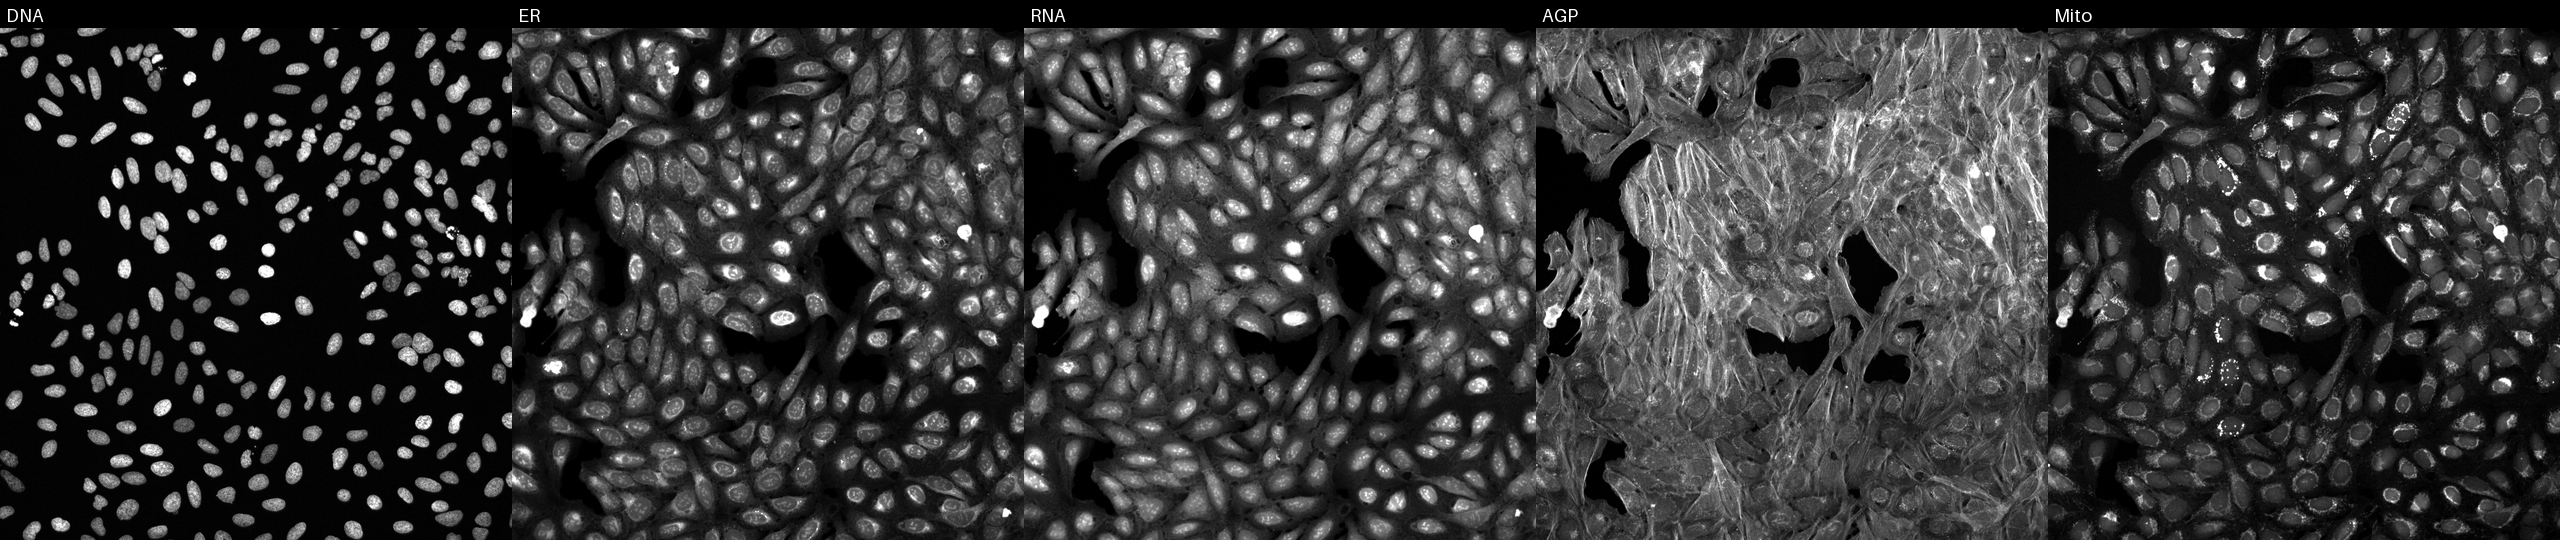
U2OS cells, Cell Painting assay, treated with a small-molecule compound (InChIKey RIJLVEAXPNLDTC-UHFFFAOYSA-N) (JUMP id JCP2022_078581). From left to right: Hoechst 33342, concanavalin A, SYTO 14, phalloidin and WGA, MitoTracker. Each panel is percentile-stretched 16-bit fluorescence.